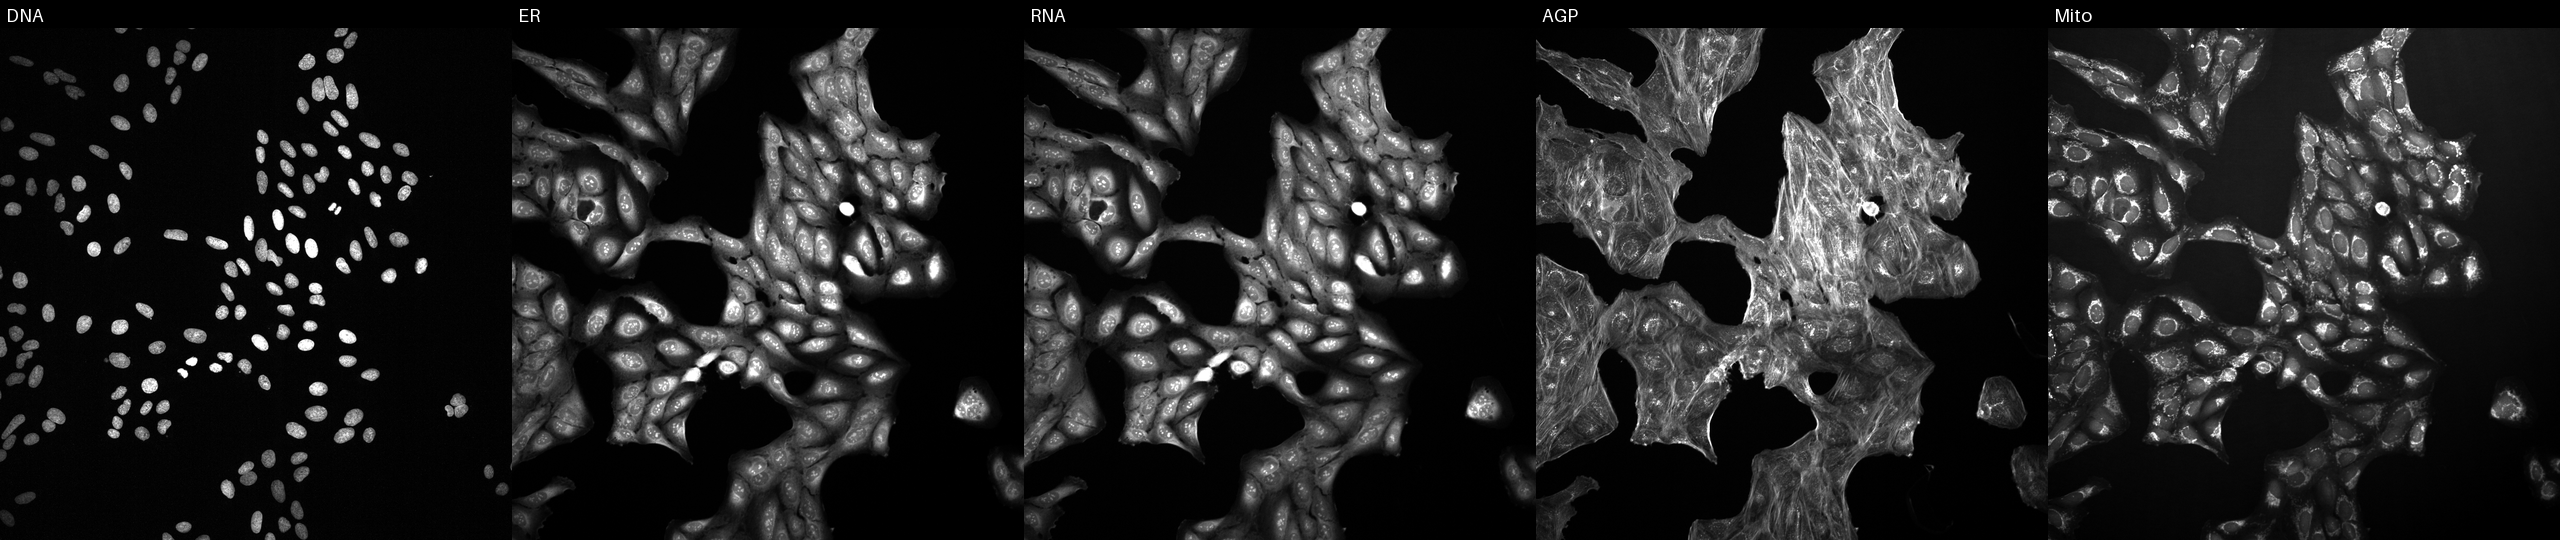
From left to right: Hoechst 33342, concanavalin A, SYTO 14, phalloidin and WGA, MitoTracker. U2OS osteosarcoma cells perturbed with a small-molecule compound (InChIKey OUZWUKMCLIBBOG-UHFFFAOYSA-N) (JUMP id JCP2022_066287). Cell Painting assay, JUMP-CP dataset.